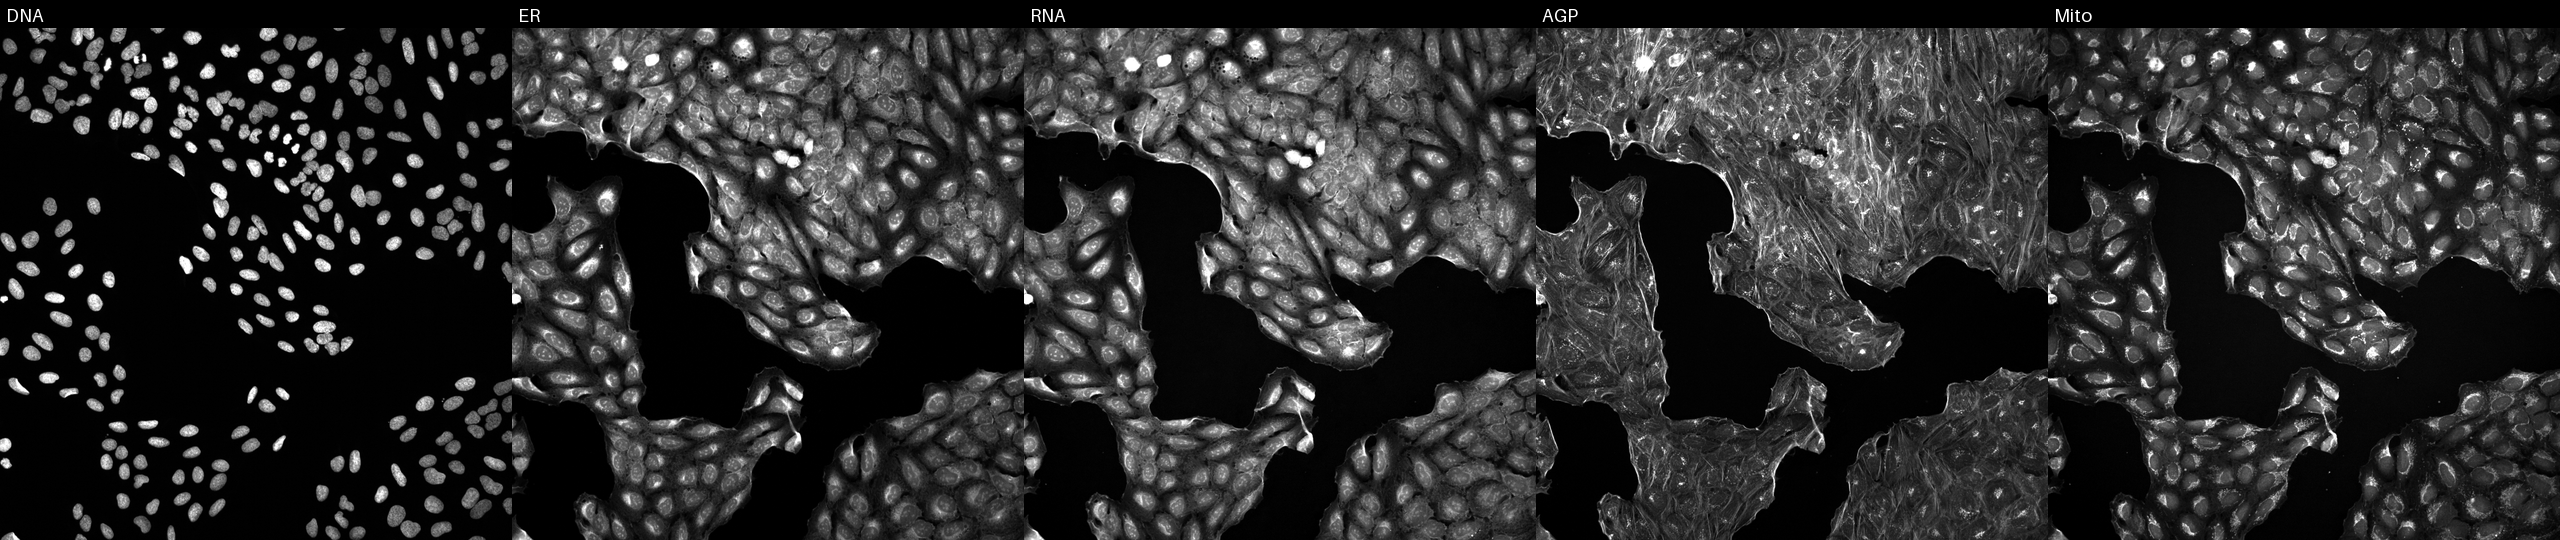
U2OS cells, Cell Painting assay, treated with DMSO vehicle only (negative control) (JUMP id JCP2022_033924). Panels show, left to right, DNA, ER, RNA, AGP, and Mito. Each panel is percentile-stretched 16-bit fluorescence.